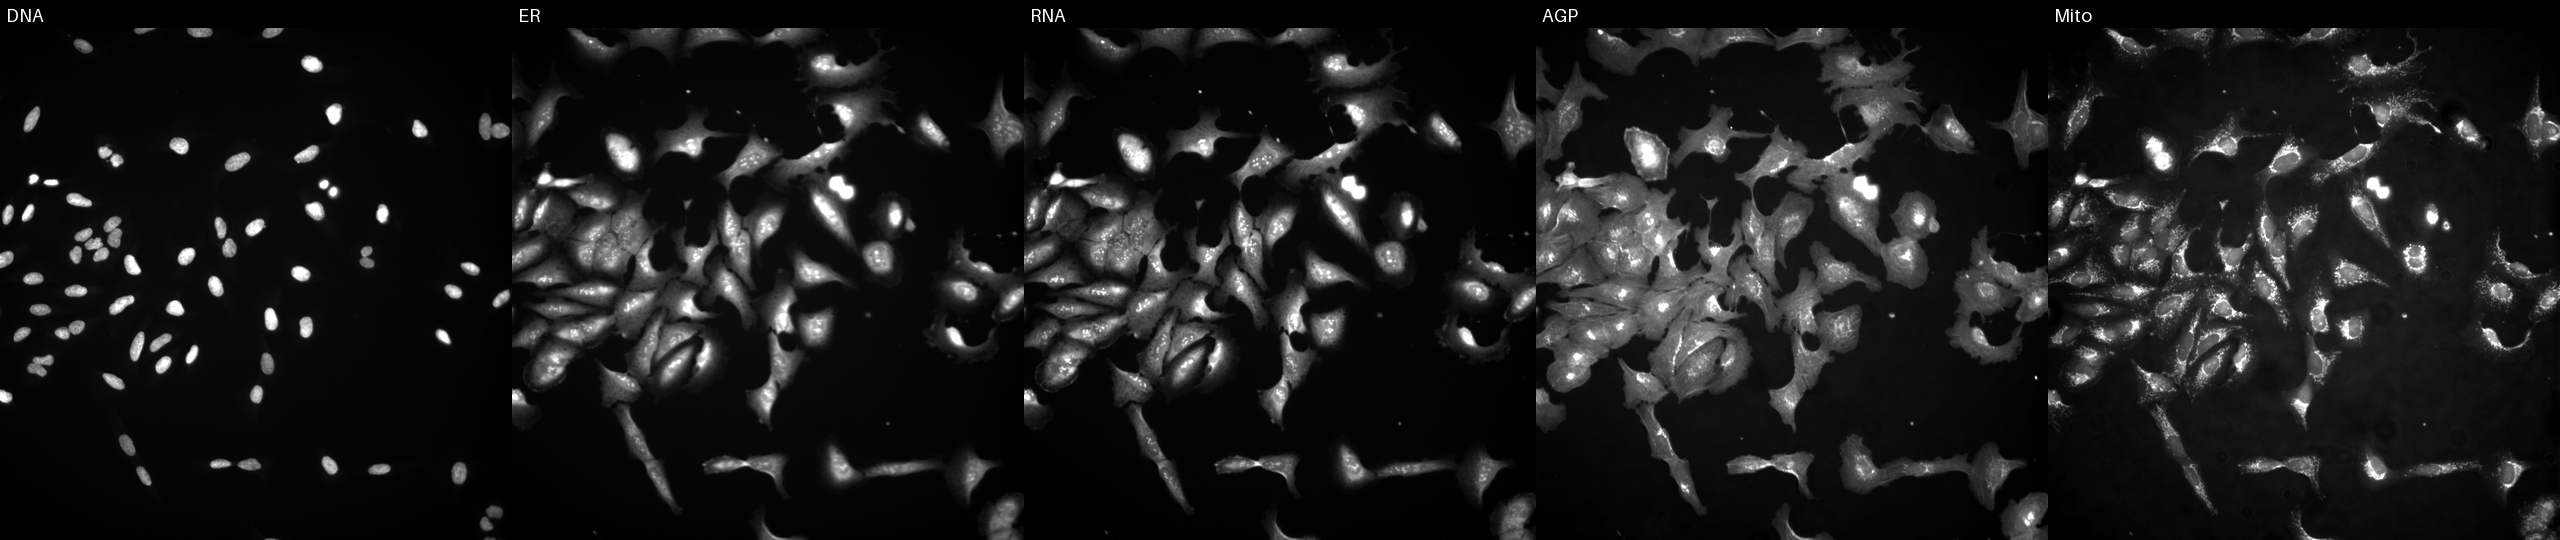
U2OS cells, Cell Painting assay, transduced with an ORF construct for KAT5. Channels (left→right): DNA, ER, RNA, AGP, and Mito. Each panel is percentile-stretched 16-bit fluorescence.